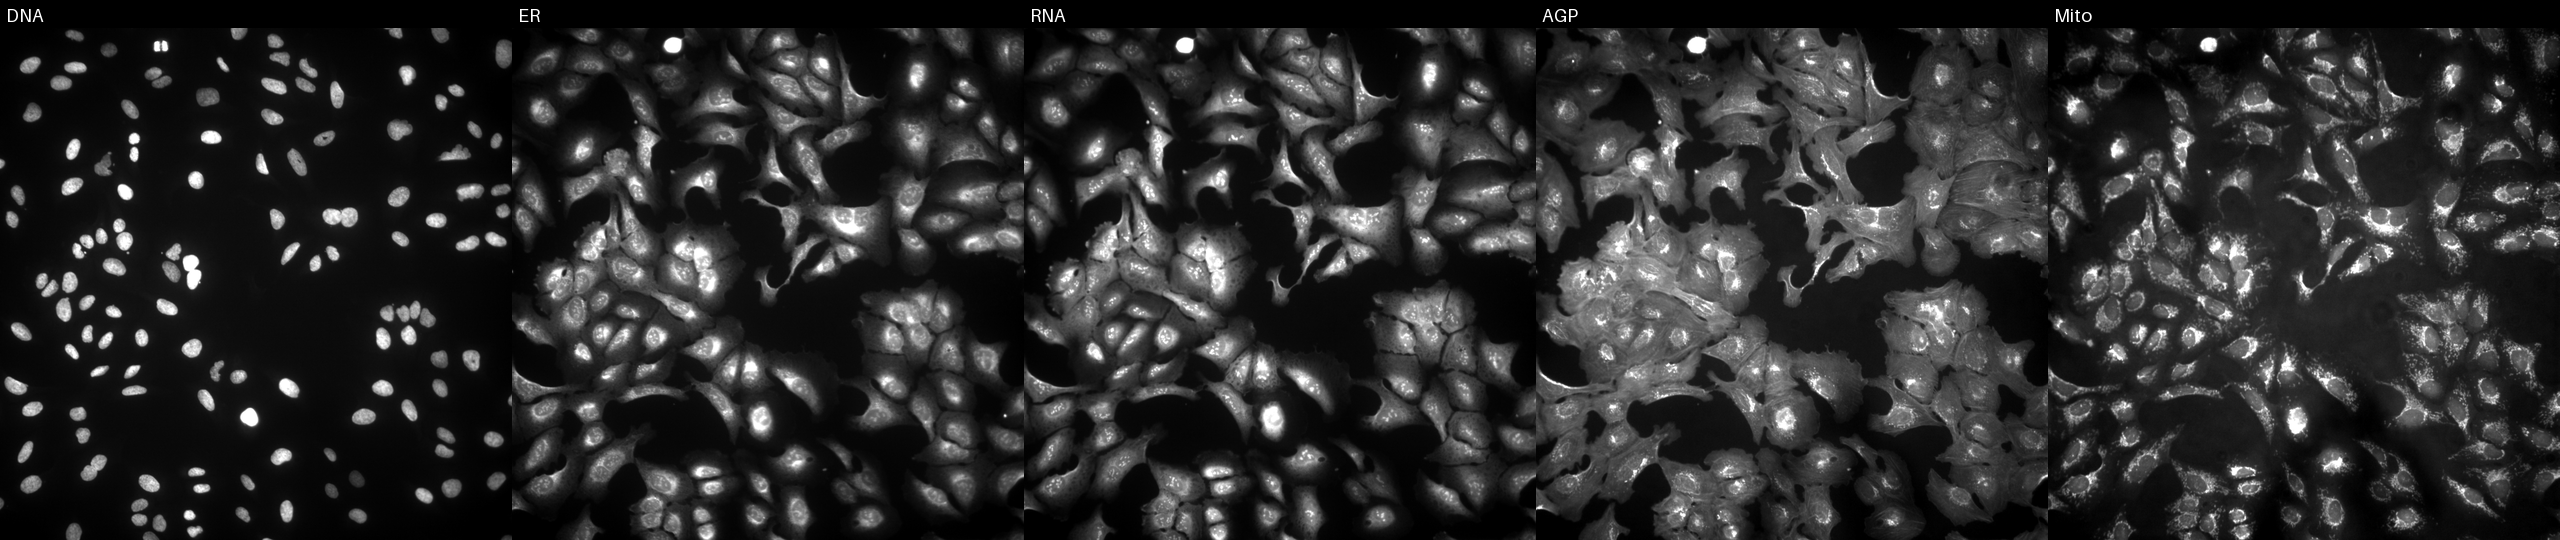
High-content fluorescence microscopy (Cell Painting). Cell line: U2OS. Perturbation: overexpressing MCHR1 via ORF transduction (JUMP id JCP2022_905906). The five panels, left to right, show Hoechst 33342, concanavalin A, SYTO 14, phalloidin and WGA, MitoTracker.